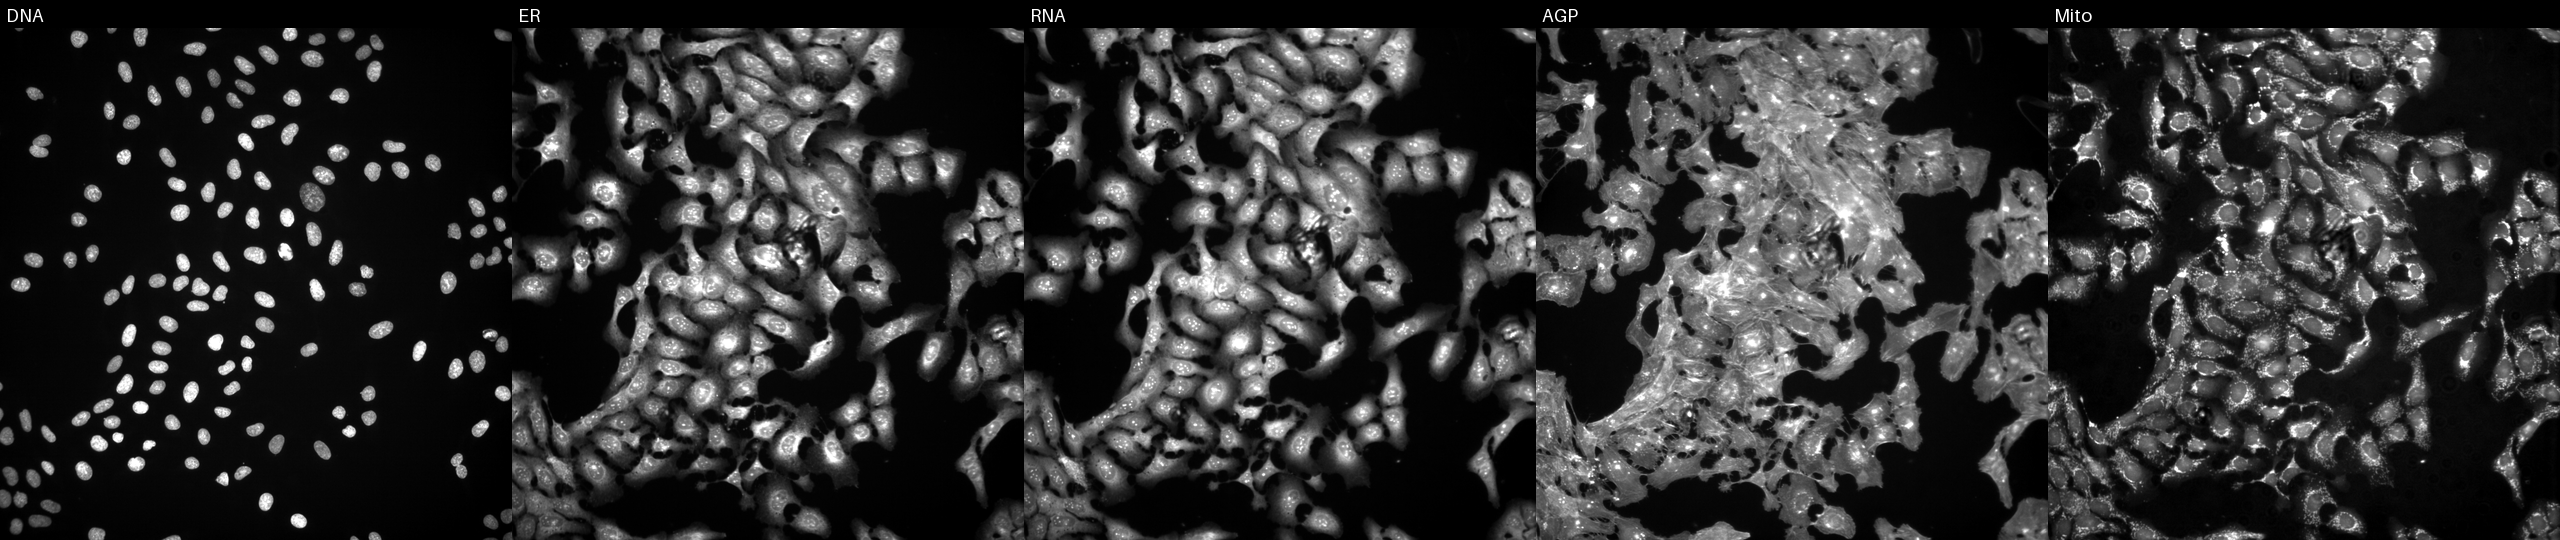
The five panels, left to right, show Hoechst 33342, concanavalin A, SYTO 14, phalloidin and WGA, MitoTracker. U2OS osteosarcoma cells exposed to the positive-control compound FK-866 (JUMP id JCP2022_046054). Cell Painting assay, JUMP-CP dataset.